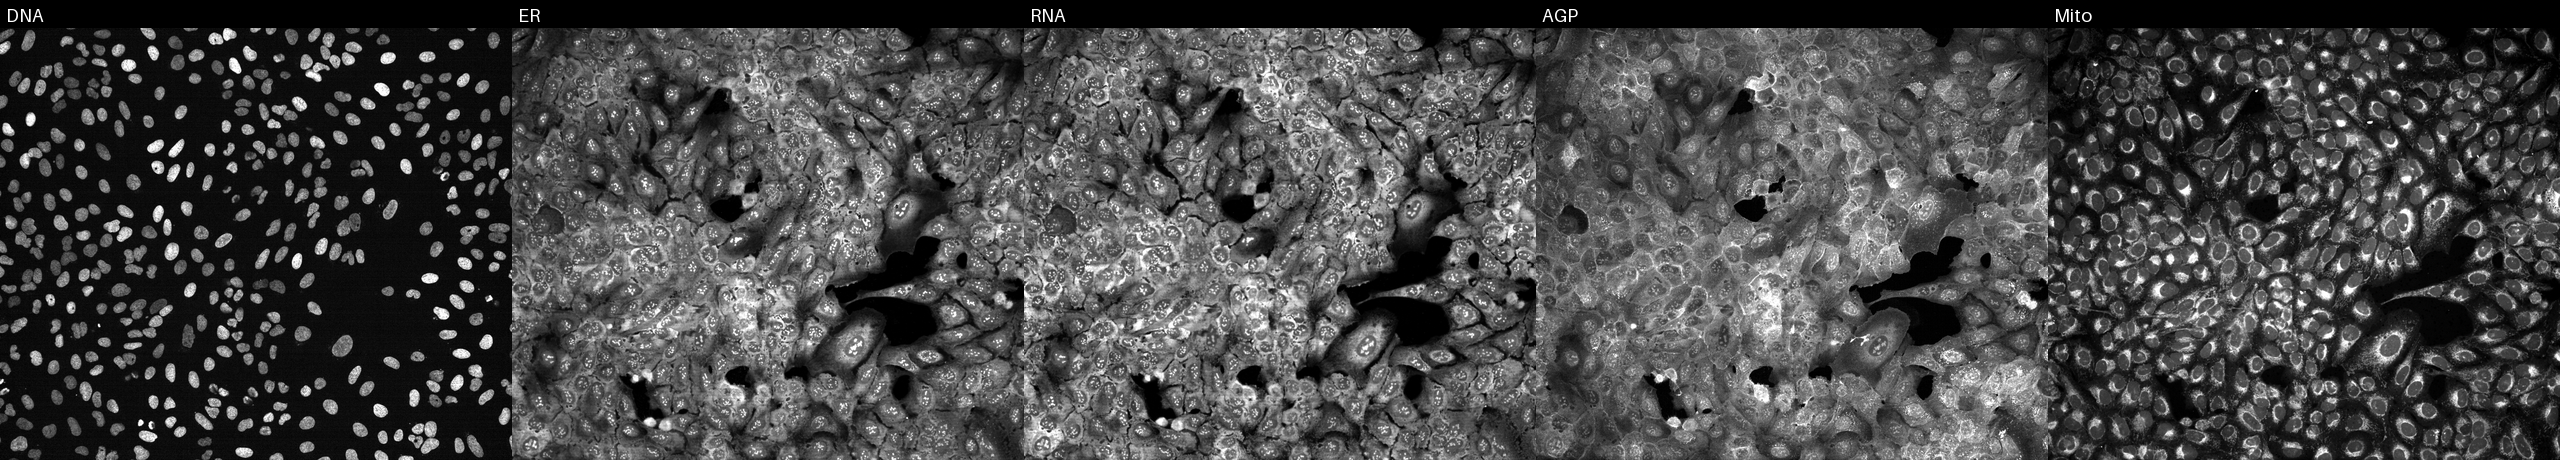
JUMP Cell Painting — CRISPR plate. U2OS cells CRISPR-edited to disrupt PLA2G6. Panels show, left to right, Hoechst 33342, concanavalin A, SYTO 14, phalloidin and WGA, MitoTracker. Source 13, plate CP-CC9-R4-04, well C15.